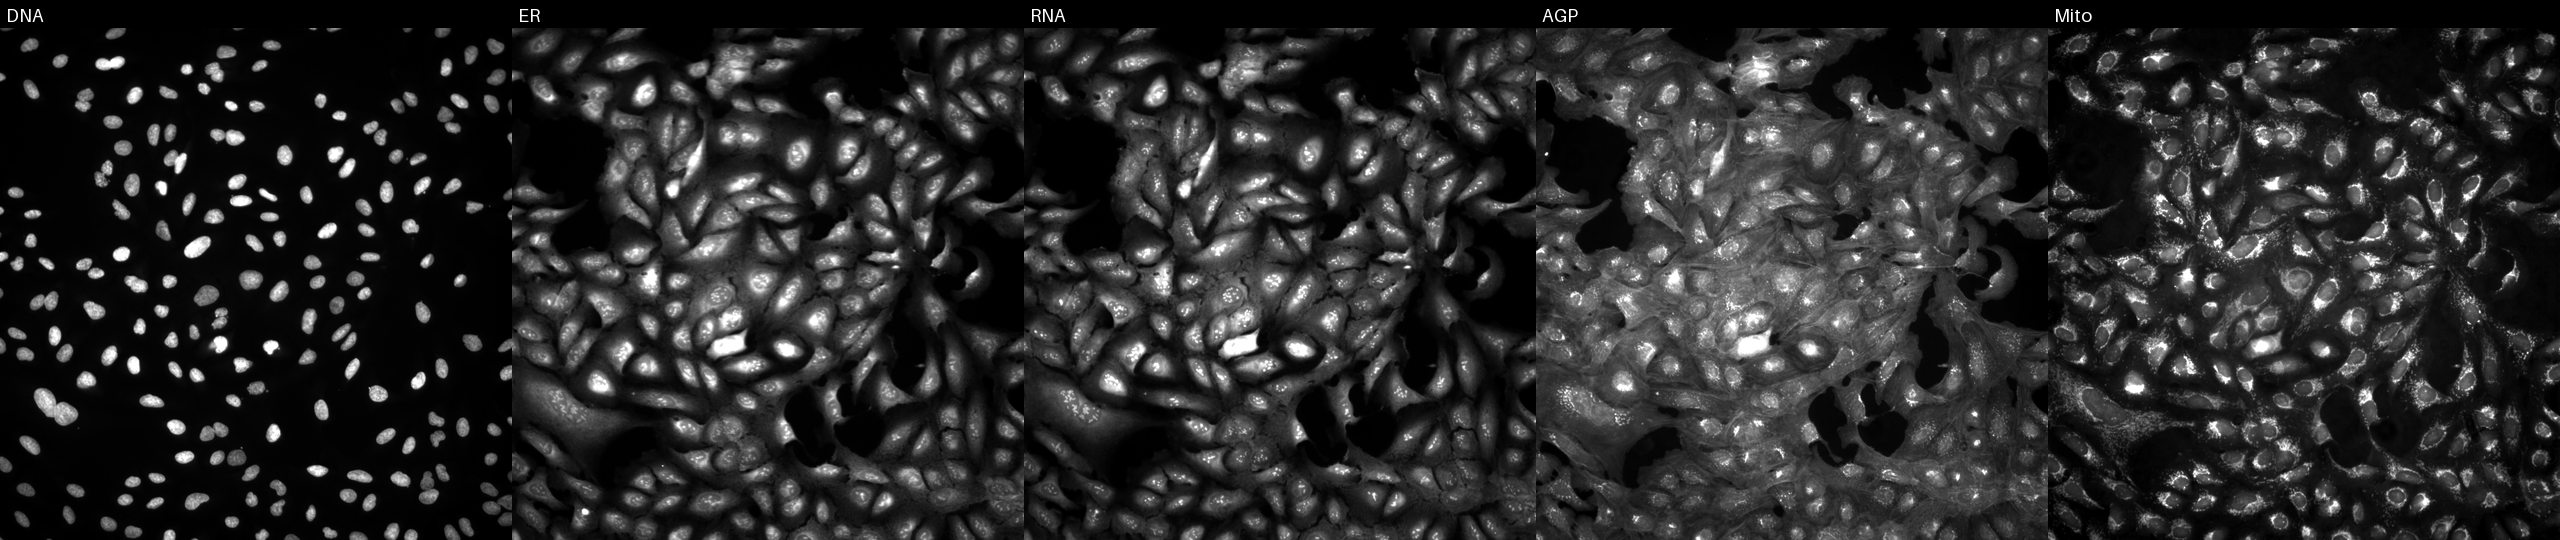
This image strip shows the five Cell Painting channels for a single field of U2OS cells untreated (empty-well control) (JUMP id JCP2022_999999). From left to right: DNA, ER, RNA, AGP, and Mito.